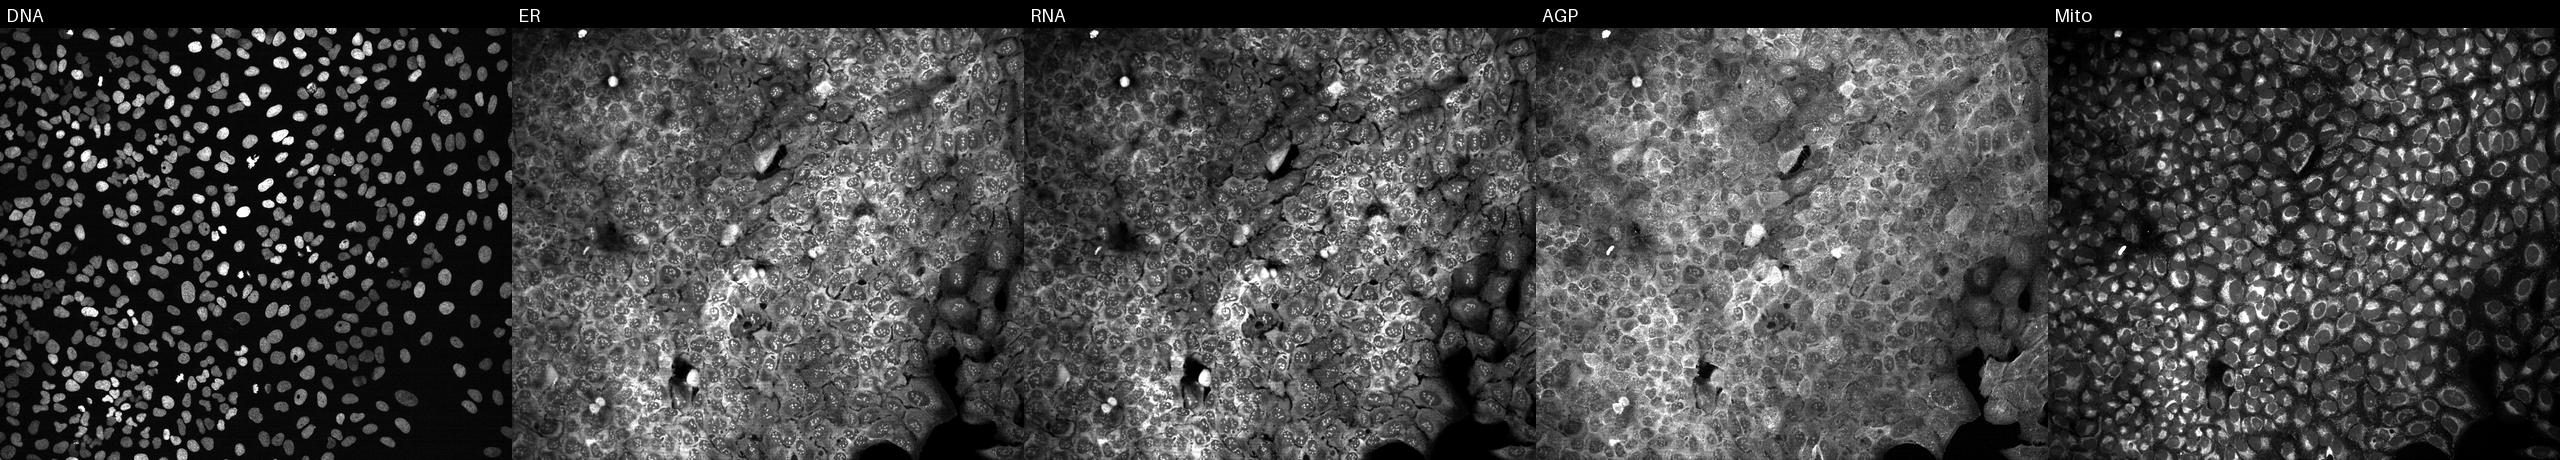
High-content fluorescence microscopy (Cell Painting). Cell line: U2OS. Perturbation: exposed to DMSO alone as a negative control. The five panels, left to right, show DNA, ER, RNA, AGP, and Mito. Source 13, plate CP-CC9-R3-02, well N23.